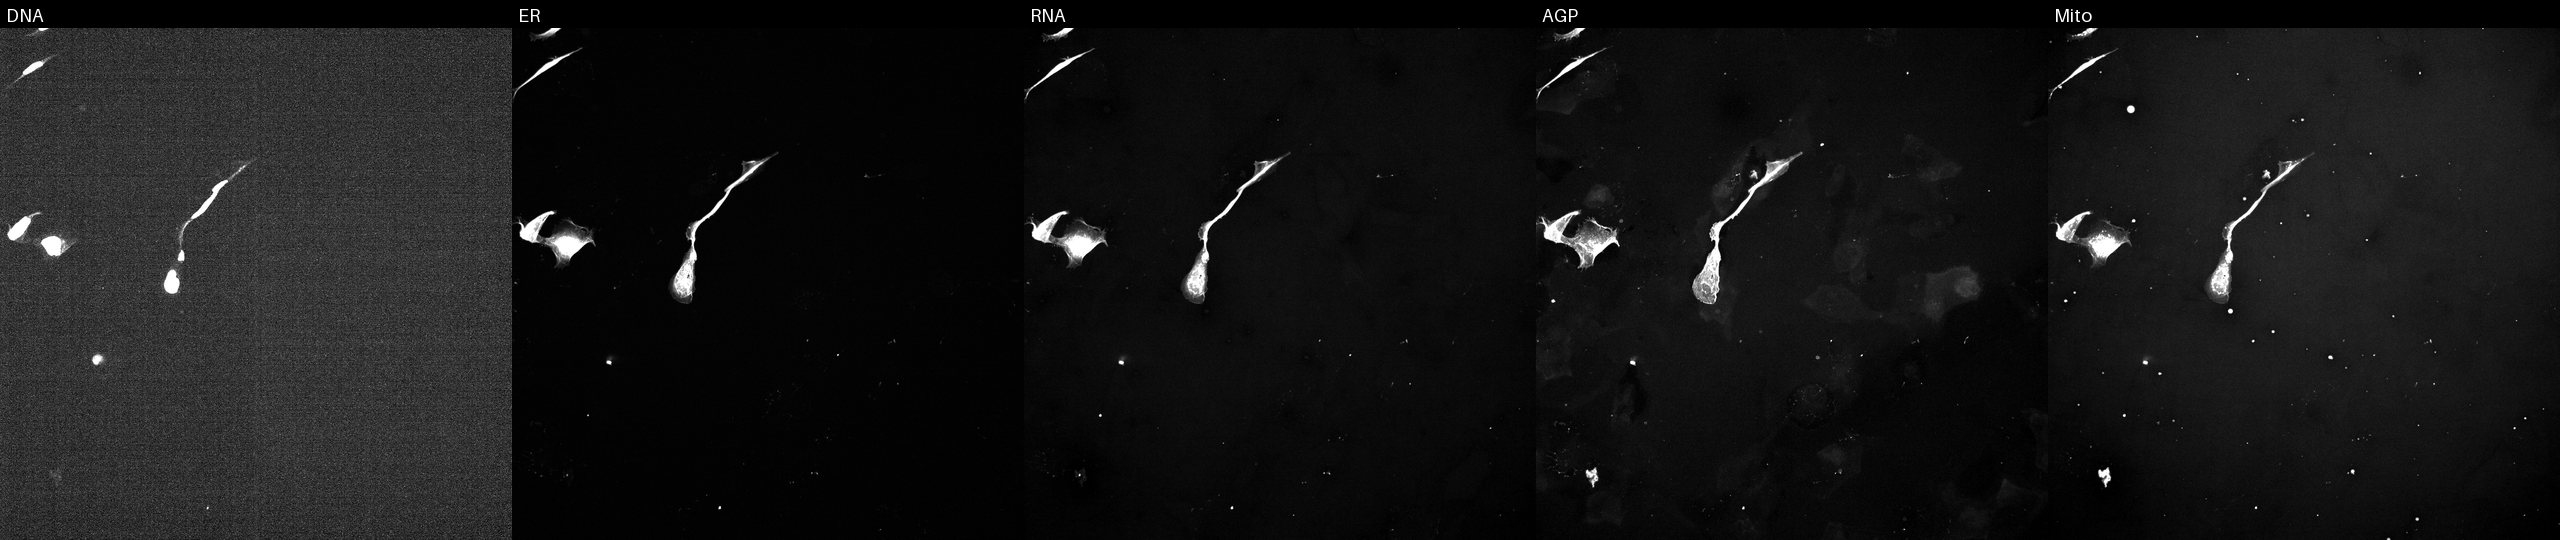
This image strip shows the five Cell Painting channels for a single field of U2OS cells treated with a small-molecule compound (InChIKey HYFHYPWGAURHIV-UHFFFAOYSA-N) (JUMP id JCP2022_033400). Channels (left→right): DNA, ER, RNA, AGP, and Mito. Source 5, plate ACPJUM032, well E10.